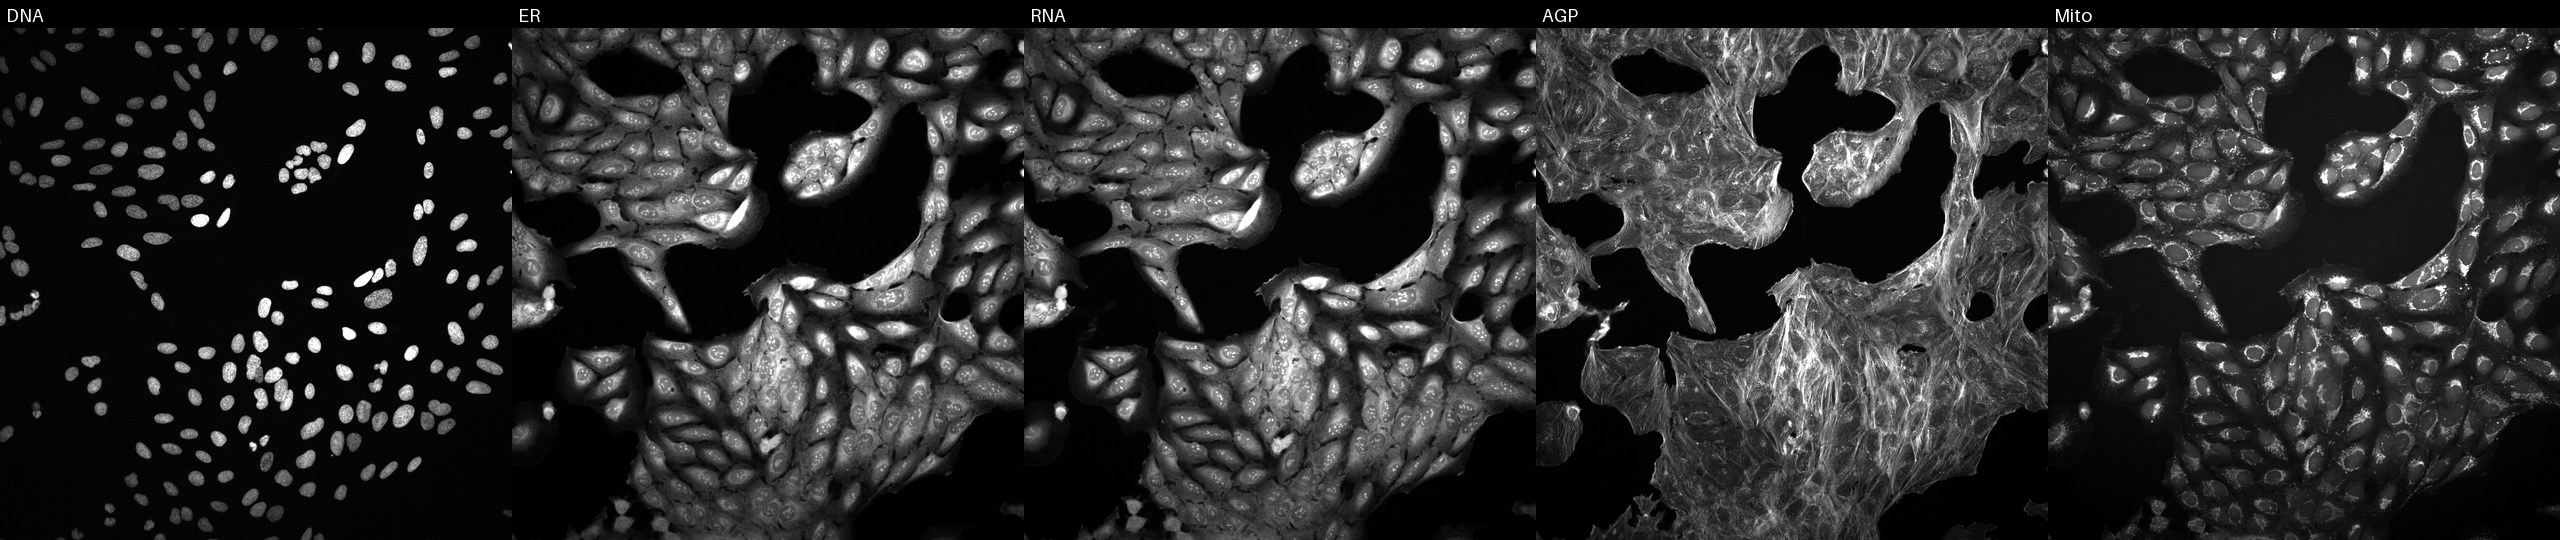
This image strip shows the five Cell Painting channels for a single field of U2OS cells exposed to a small-molecule compound (JUMP id JCP2022_087562). Channels (left→right): Hoechst 33342, concanavalin A, SYTO 14, phalloidin and WGA, MitoTracker. Source 2, plate 1053597936, well N11.